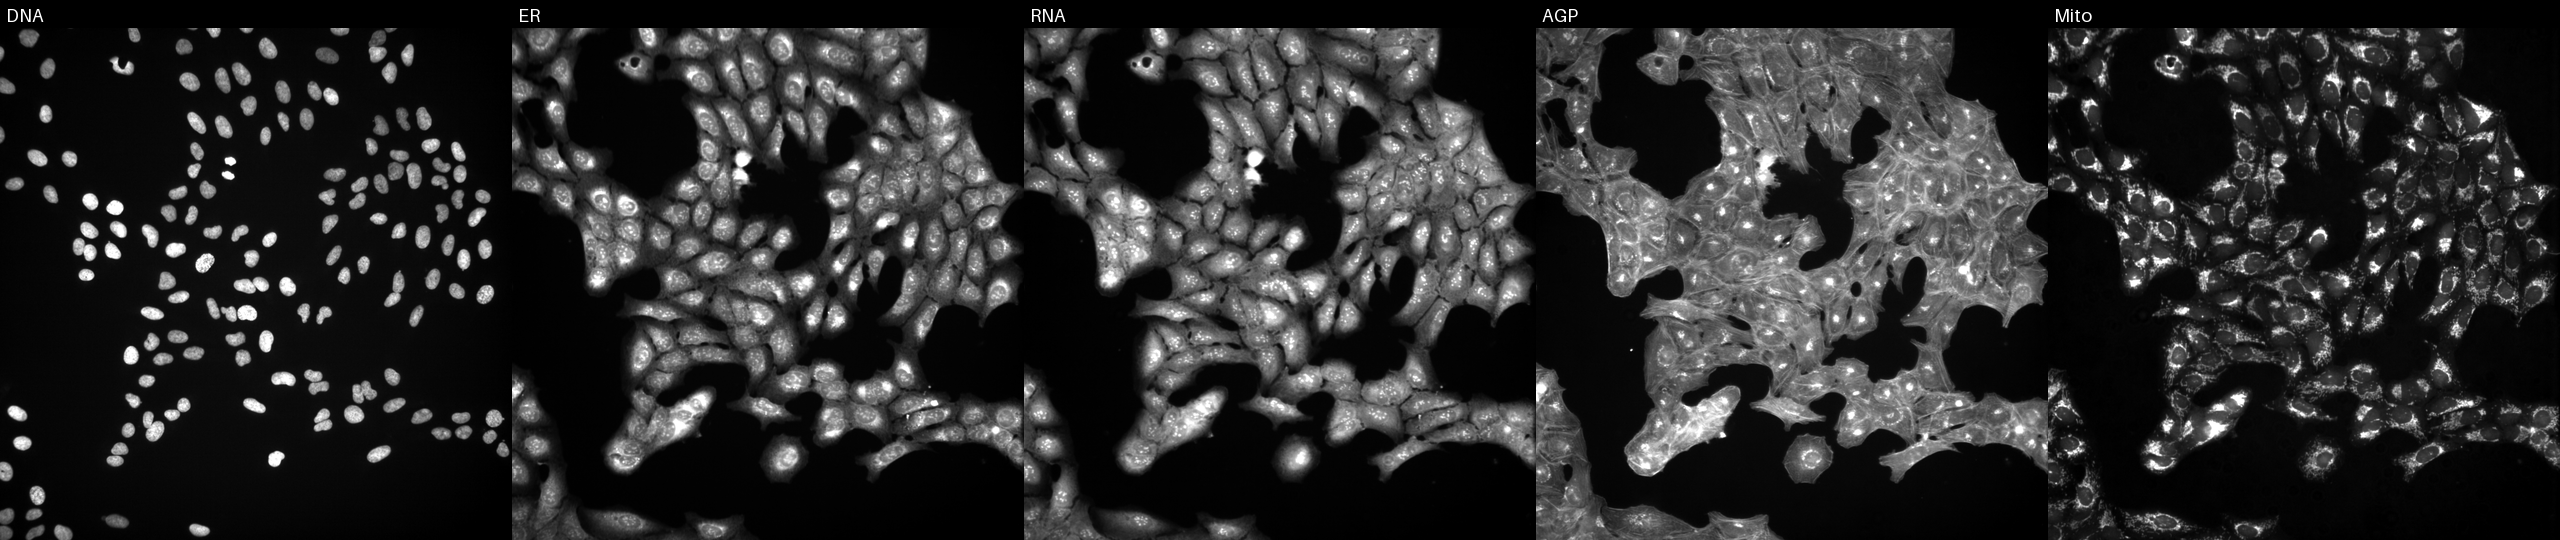
U2OS cells, Cell Painting assay, treated with DMSO vehicle only (negative control) (JUMP id JCP2022_033924). The five panels, left to right, show DNA, ER, RNA, AGP, and Mito. Each panel is percentile-stretched 16-bit fluorescence. Source 3, plate JCPQC051, well N19.